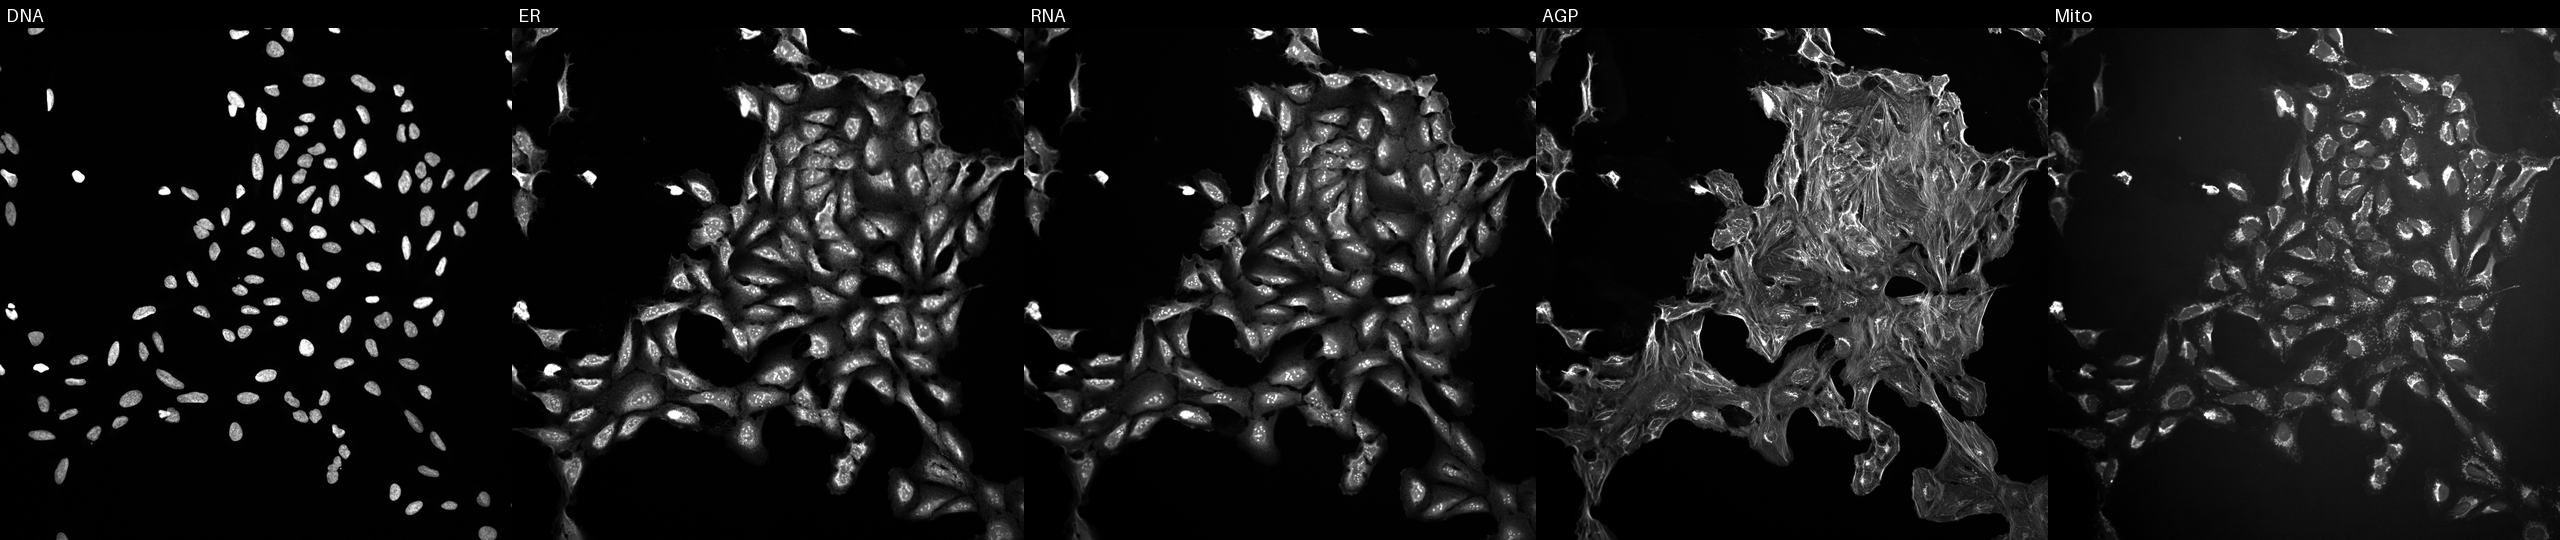
Panels show, left to right, DNA (nuclei); ER (endoplasmic reticulum); RNA (nucleoli and cytoplasmic RNA); AGP (actin cytoskeleton, Golgi, and plasma membrane); Mito (mitochondria). U2OS osteosarcoma cells treated with DMSO vehicle only (negative control). Cell Painting assay, JUMP-CP dataset. Source 10, plate Dest210726-160150, well I20.